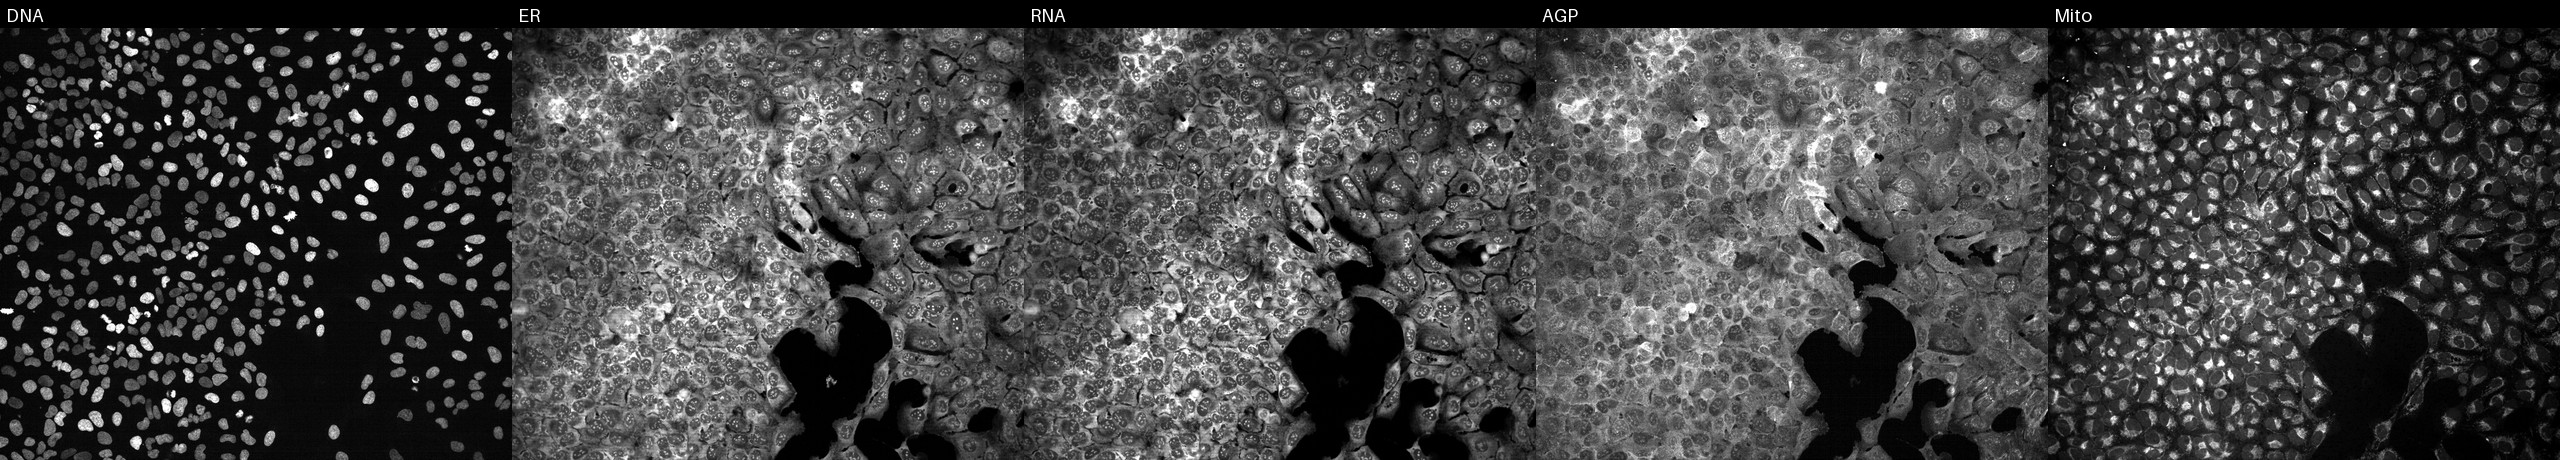
Five-channel Cell Painting image of U2OS cells with MRE11A knocked out by CRISPR (JUMP id JCP2022_804265). The five panels, left to right, show Hoechst 33342, concanavalin A, SYTO 14, phalloidin and WGA, MitoTracker. Source 13, plate CP-CC9-R3-01, well N14.